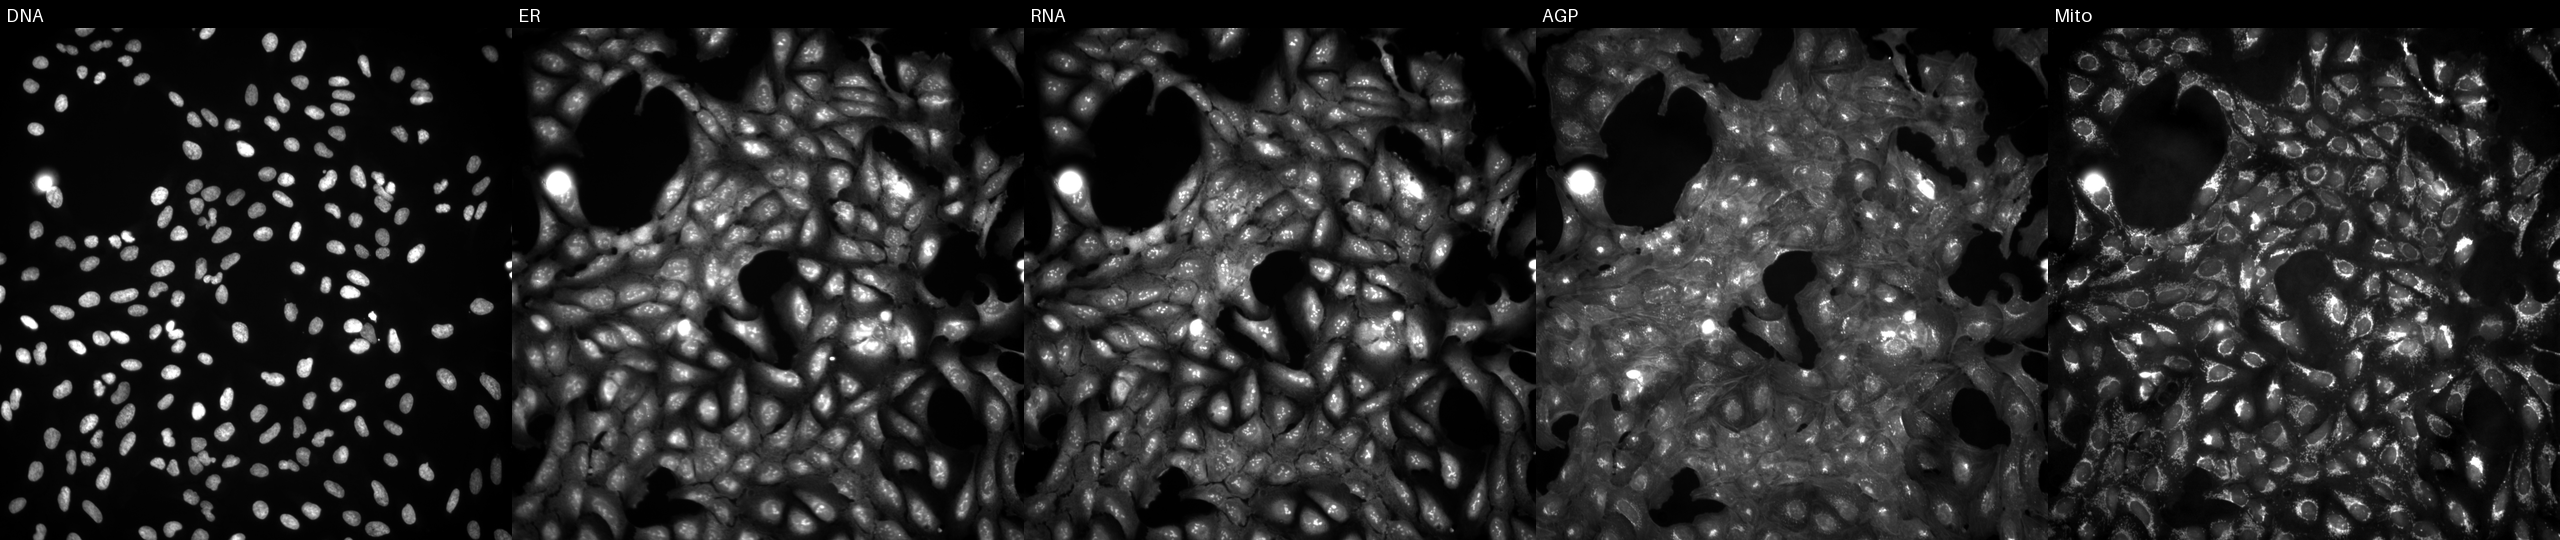
The five panels, left to right, show DNA (nuclei); ER (endoplasmic reticulum); RNA (nucleoli and cytoplasmic RNA); AGP (actin cytoskeleton, Golgi, and plasma membrane); Mito (mitochondria). U2OS osteosarcoma cells in an empty control well (no perturbation) (JUMP id JCP2022_999999). Cell Painting assay, JUMP-CP dataset. Source 4, plate BR00123946, well M04.